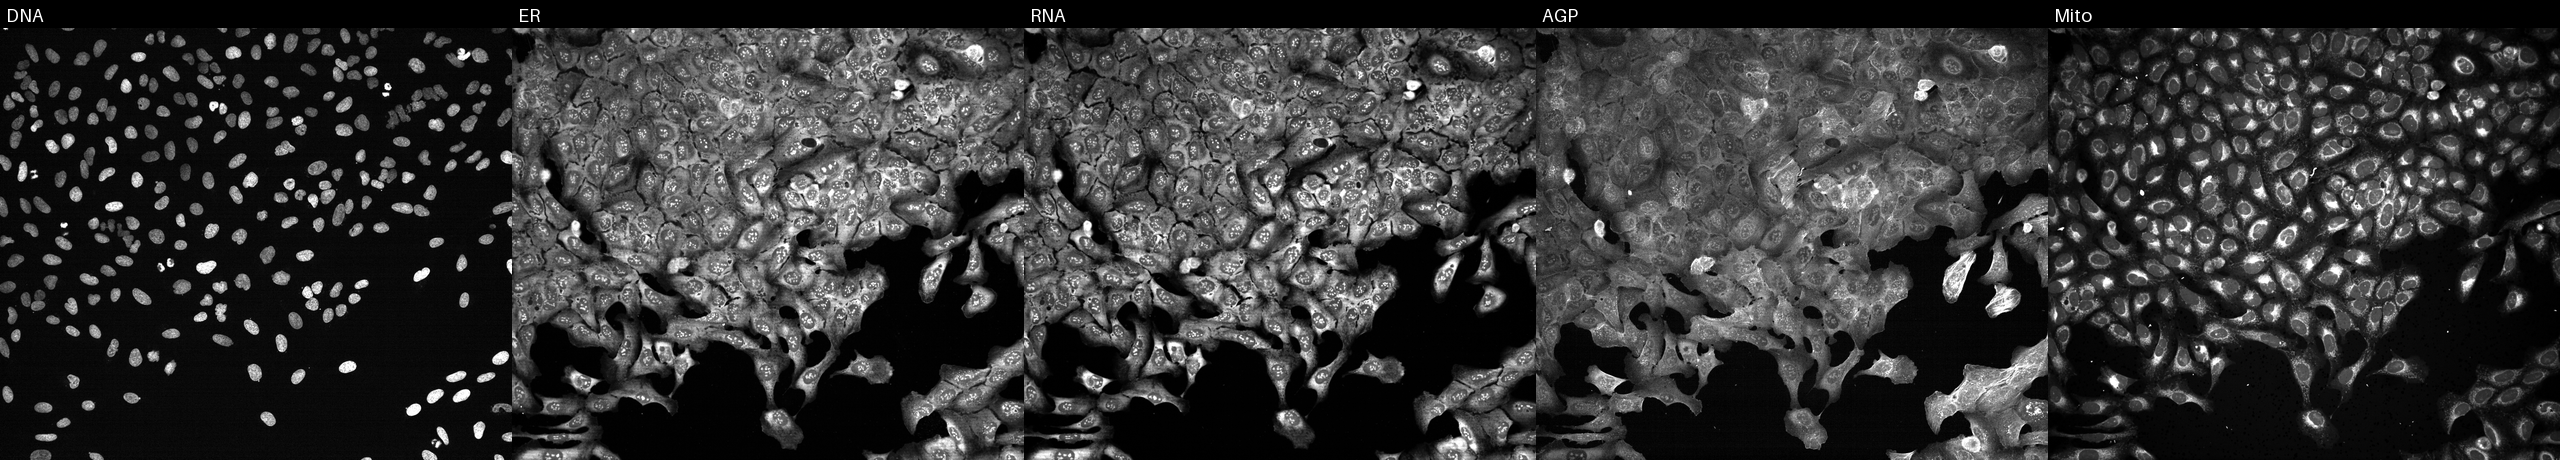
High-content fluorescence microscopy (Cell Painting). Cell line: U2OS. Perturbation: CRISPR-edited to disrupt ASF1A. From left to right: Hoechst 33342, concanavalin A, SYTO 14, phalloidin and WGA, MitoTracker. Source 13, plate CP-CC9-R2-01, well I07.